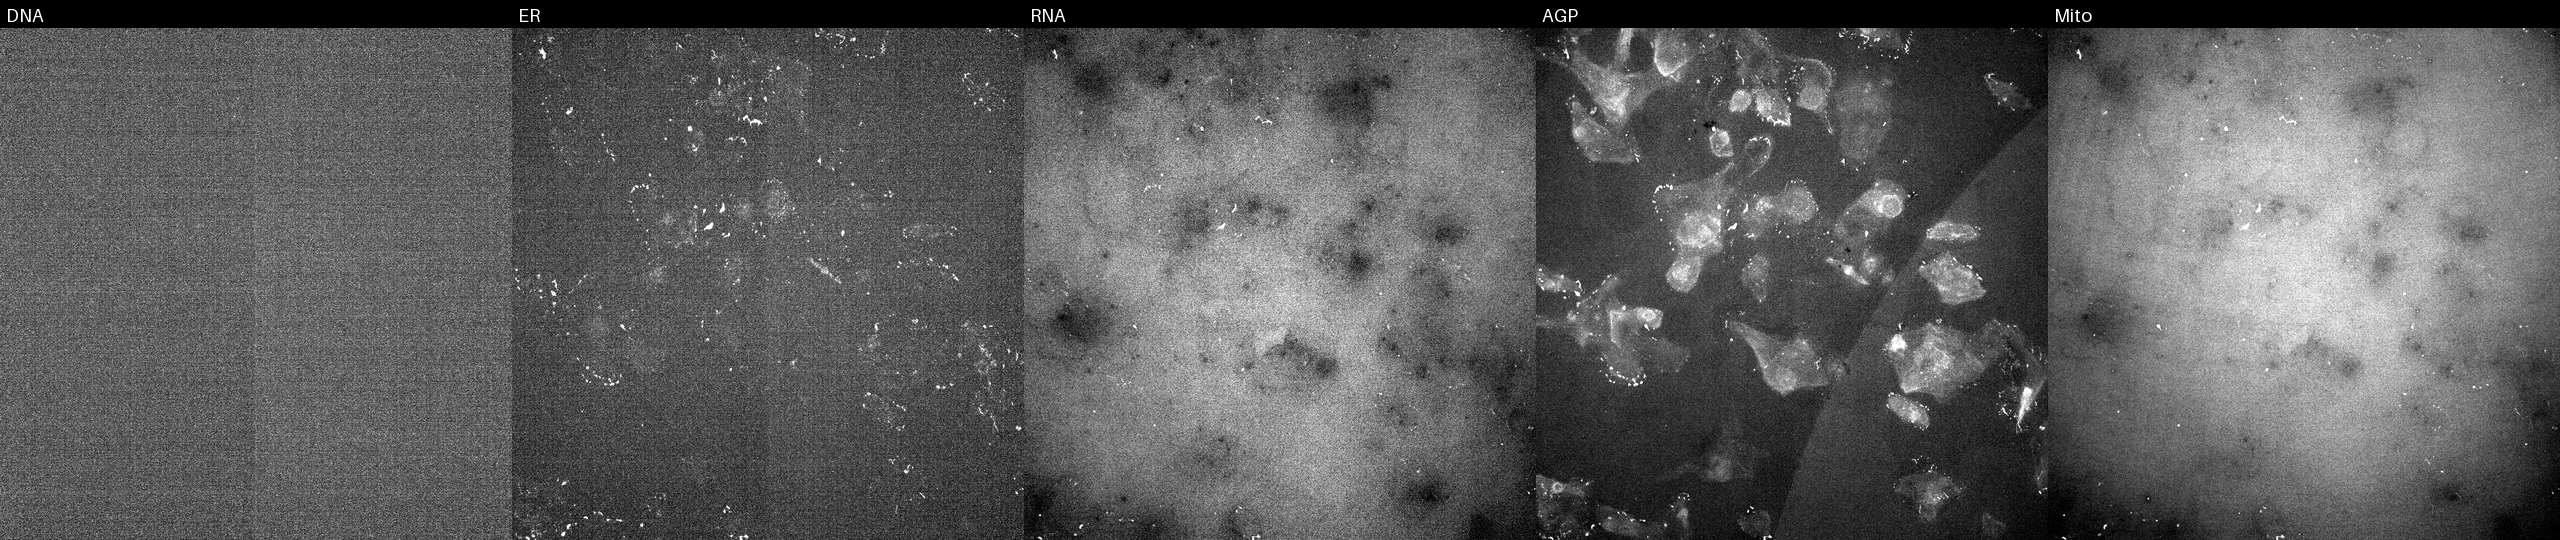
U2OS cells, Cell Painting assay, perturbed with a small-molecule compound (InChIKey CANBMWXJDLUDFF-UHFFFAOYSA-N) (JUMP id JCP2022_009867). From left to right: DNA (nuclei); ER (endoplasmic reticulum); RNA (nucleoli and cytoplasmic RNA); AGP (actin cytoskeleton, Golgi, and plasma membrane); Mito (mitochondria). Each panel is percentile-stretched 16-bit fluorescence.